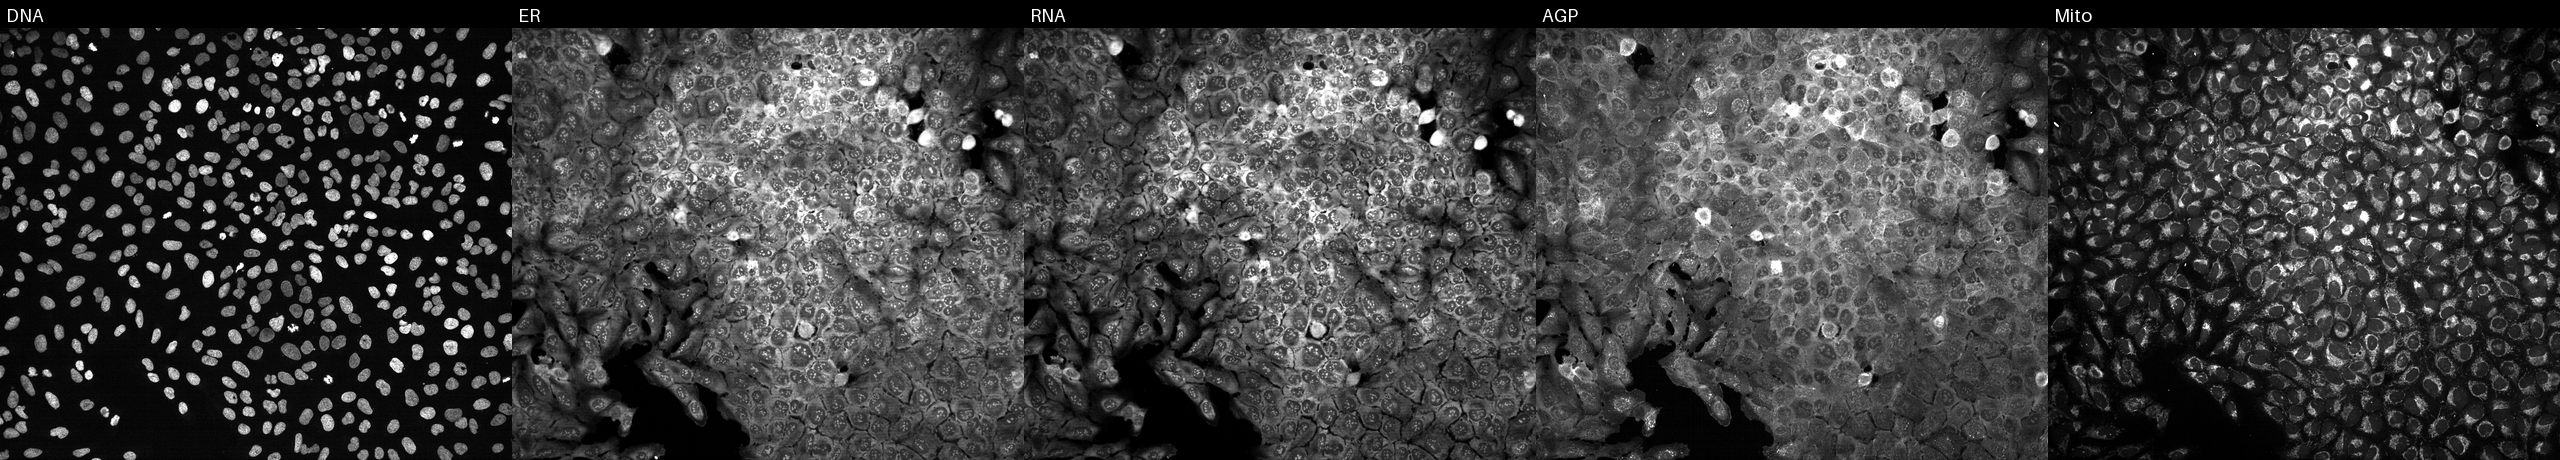
U2OS cells, Cell Painting assay, with CNP knocked out by CRISPR. Channels (left→right): DNA, ER, RNA, AGP, and Mito. Each panel is percentile-stretched 16-bit fluorescence.